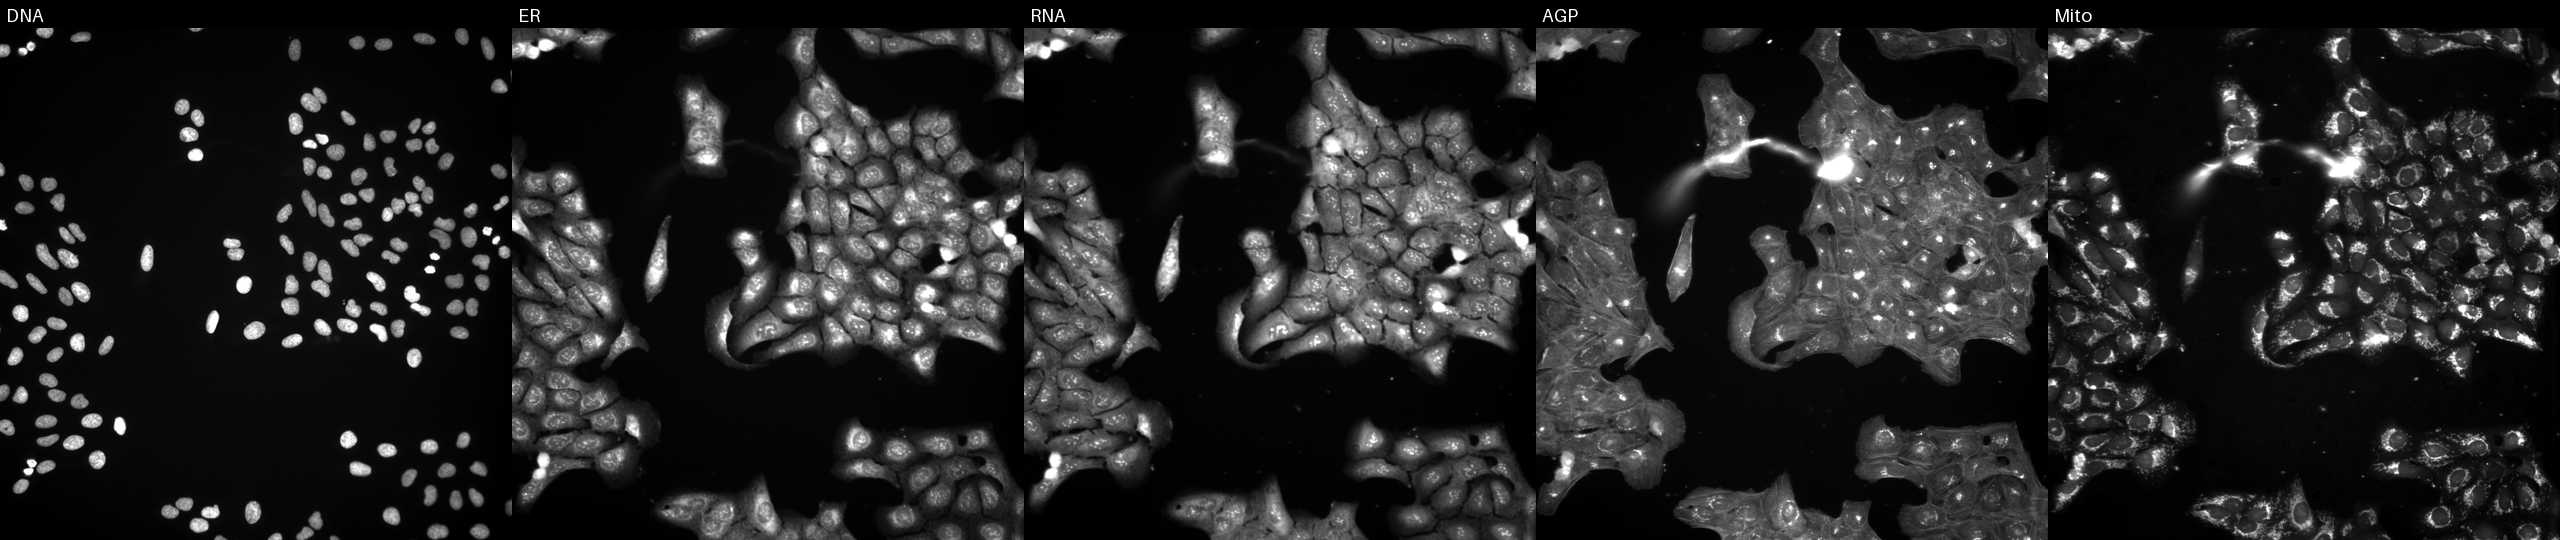
The five panels, left to right, show DNA (nuclei); ER (endoplasmic reticulum); RNA (nucleoli and cytoplasmic RNA); AGP (actin cytoskeleton, Golgi, and plasma membrane); Mito (mitochondria). U2OS osteosarcoma cells perturbed with a small-molecule compound (InChIKey QXKHYNVANLEOEG-UHFFFAOYSA-N) (JUMP id JCP2022_076523). Cell Painting assay, JUMP-CP dataset.